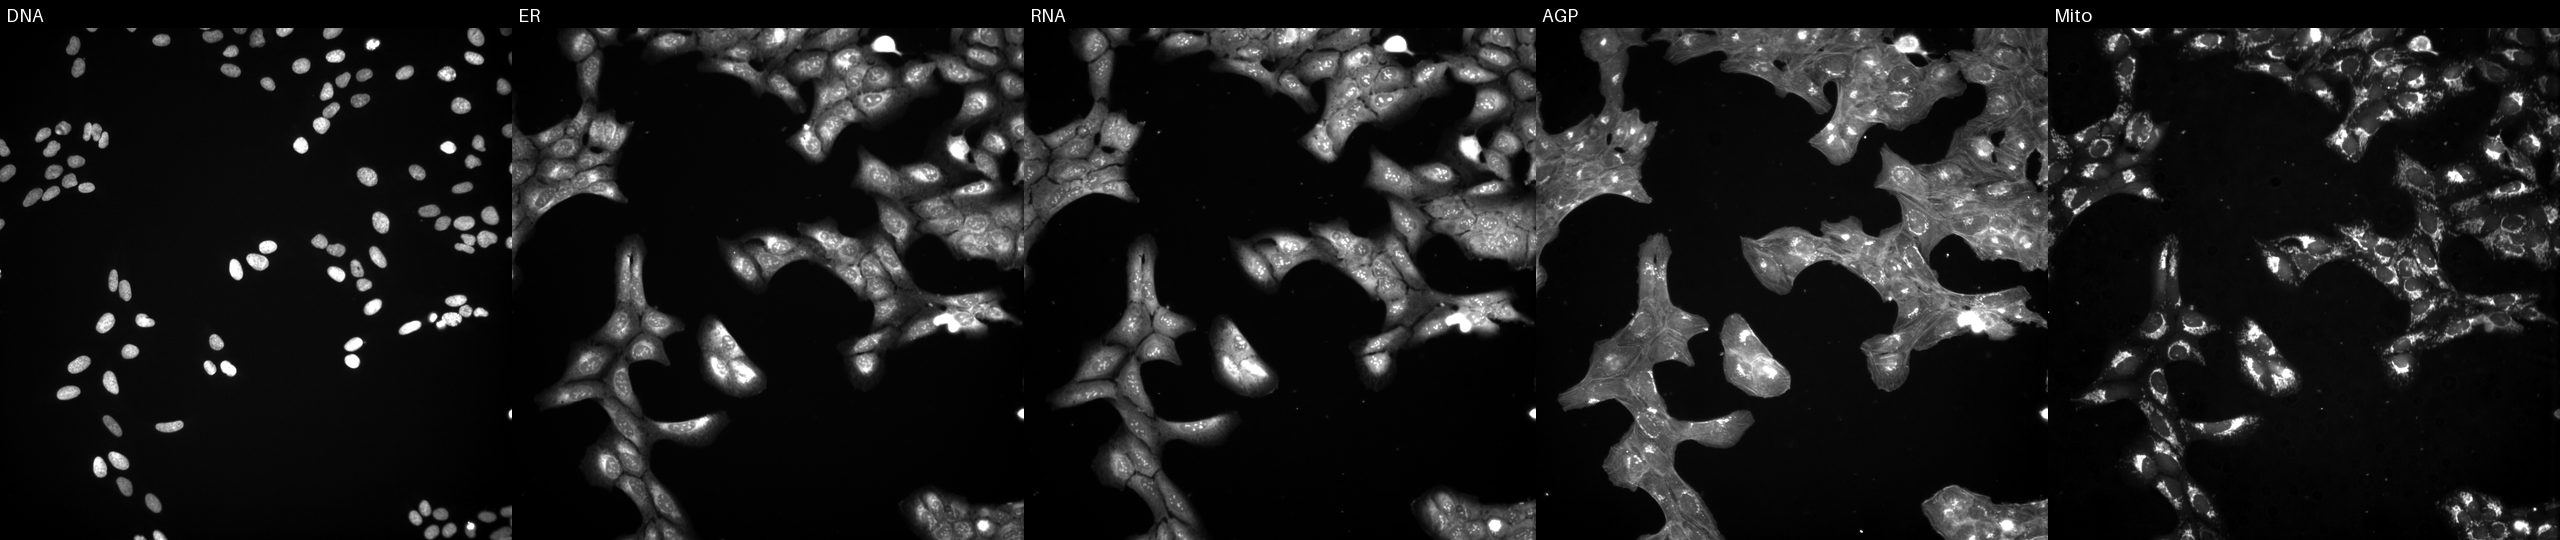
U2OS cells, Cell Painting assay, exposed to a small-molecule compound (InChIKey PZIPCVZOBIZUCI-UHFFFAOYSA-N). Channels (left→right): DNA, ER, RNA, AGP, and Mito. Each panel is percentile-stretched 16-bit fluorescence.